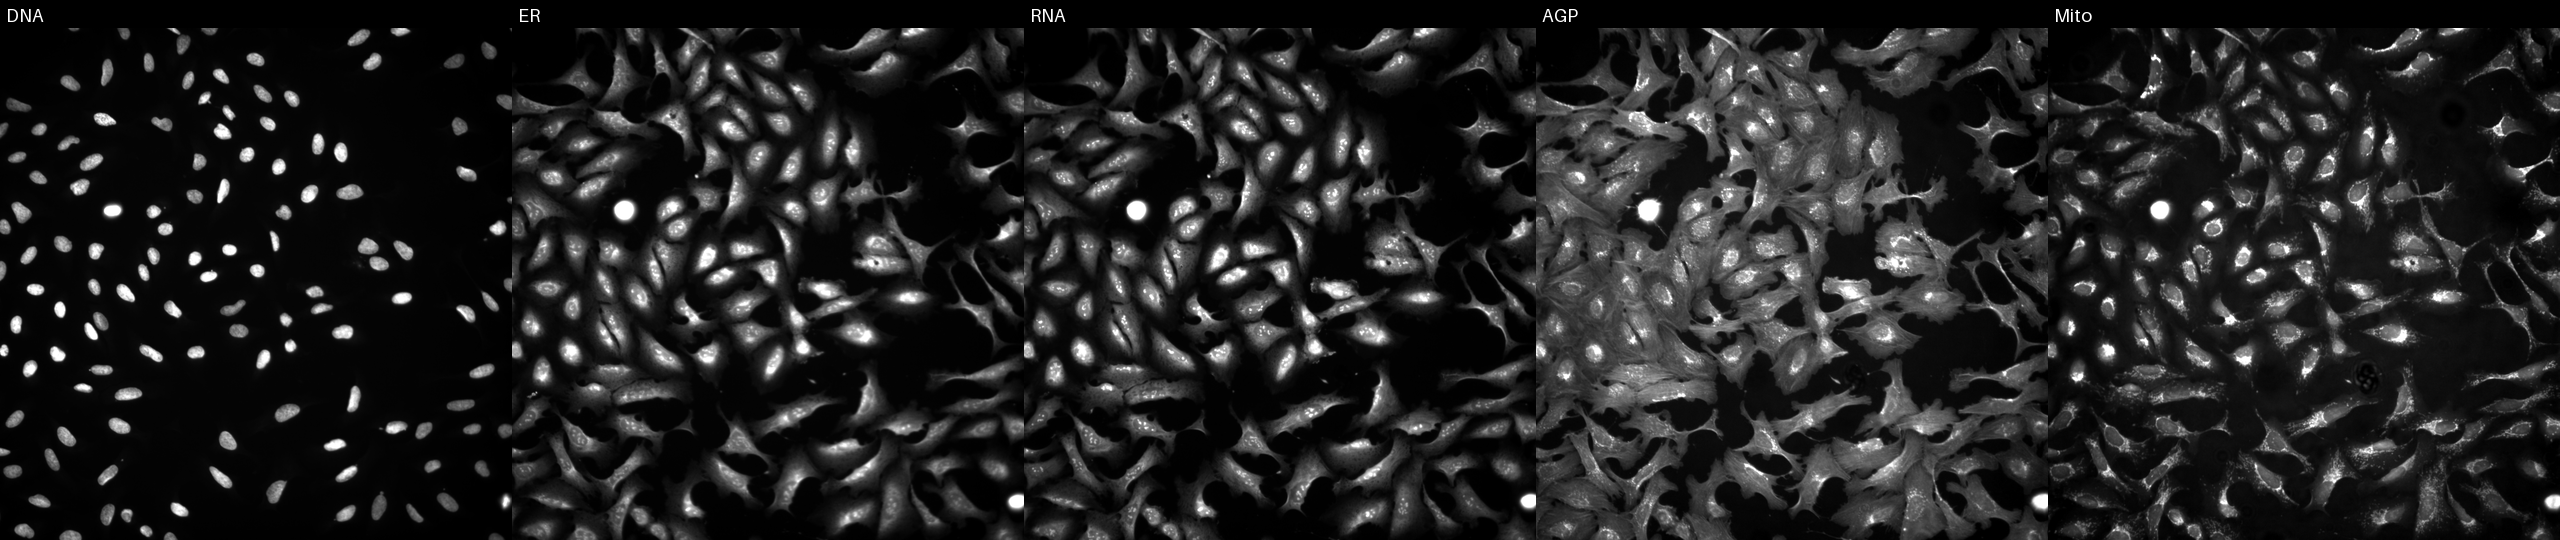
The five panels, left to right, show Hoechst 33342, concanavalin A, SYTO 14, phalloidin and WGA, MitoTracker. U2OS osteosarcoma cells transduced with an ORF construct for PFKP (JUMP id JCP2022_913773). Cell Painting assay, JUMP-CP dataset.